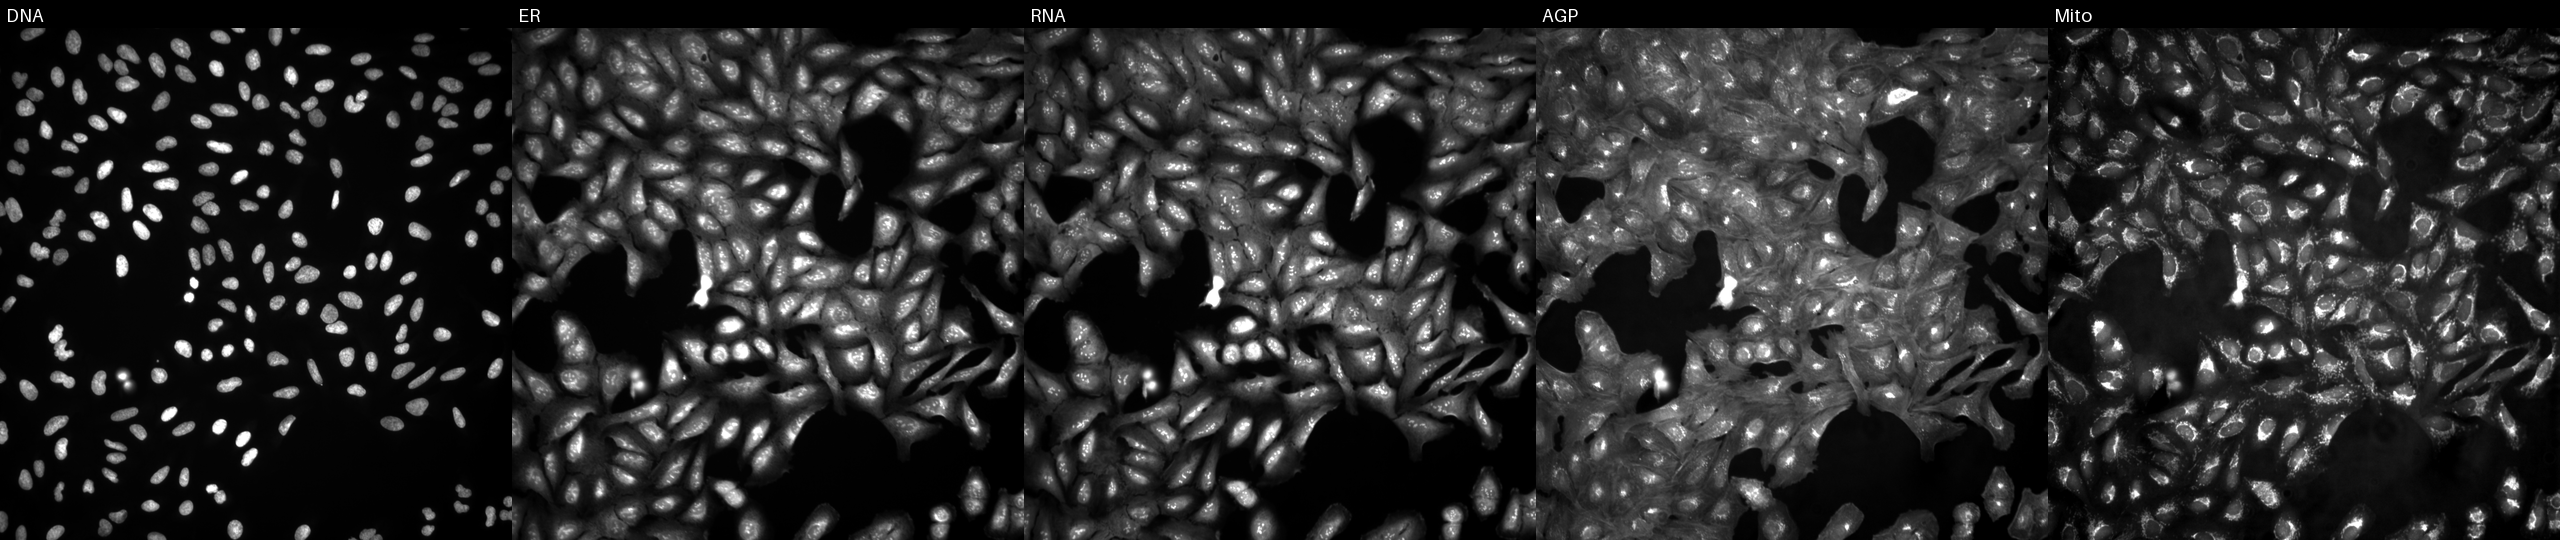
High-content fluorescence microscopy (Cell Painting). Cell line: U2OS. Perturbation: in an empty control well (no perturbation) (JUMP id JCP2022_999999). Channels (left→right): DNA, ER, RNA, AGP, and Mito.